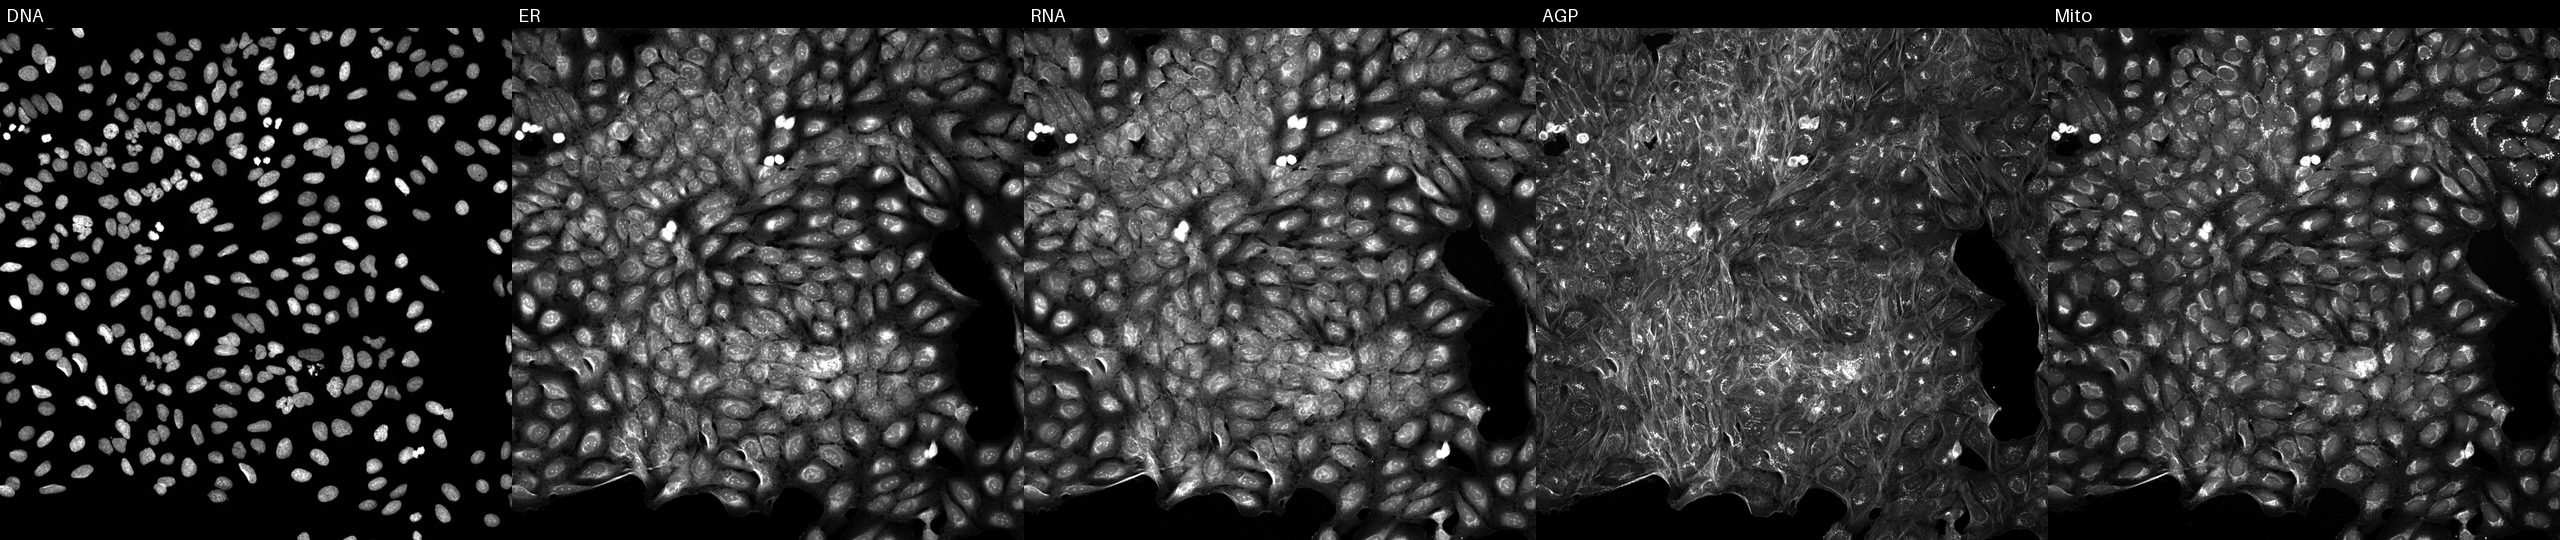
Five-channel Cell Painting image of U2OS cells perturbed with a small-molecule compound (JUMP id JCP2022_085080). The five panels, left to right, show DNA, ER, RNA, AGP, and Mito. Source 5, plate APTJUM106, well H12.